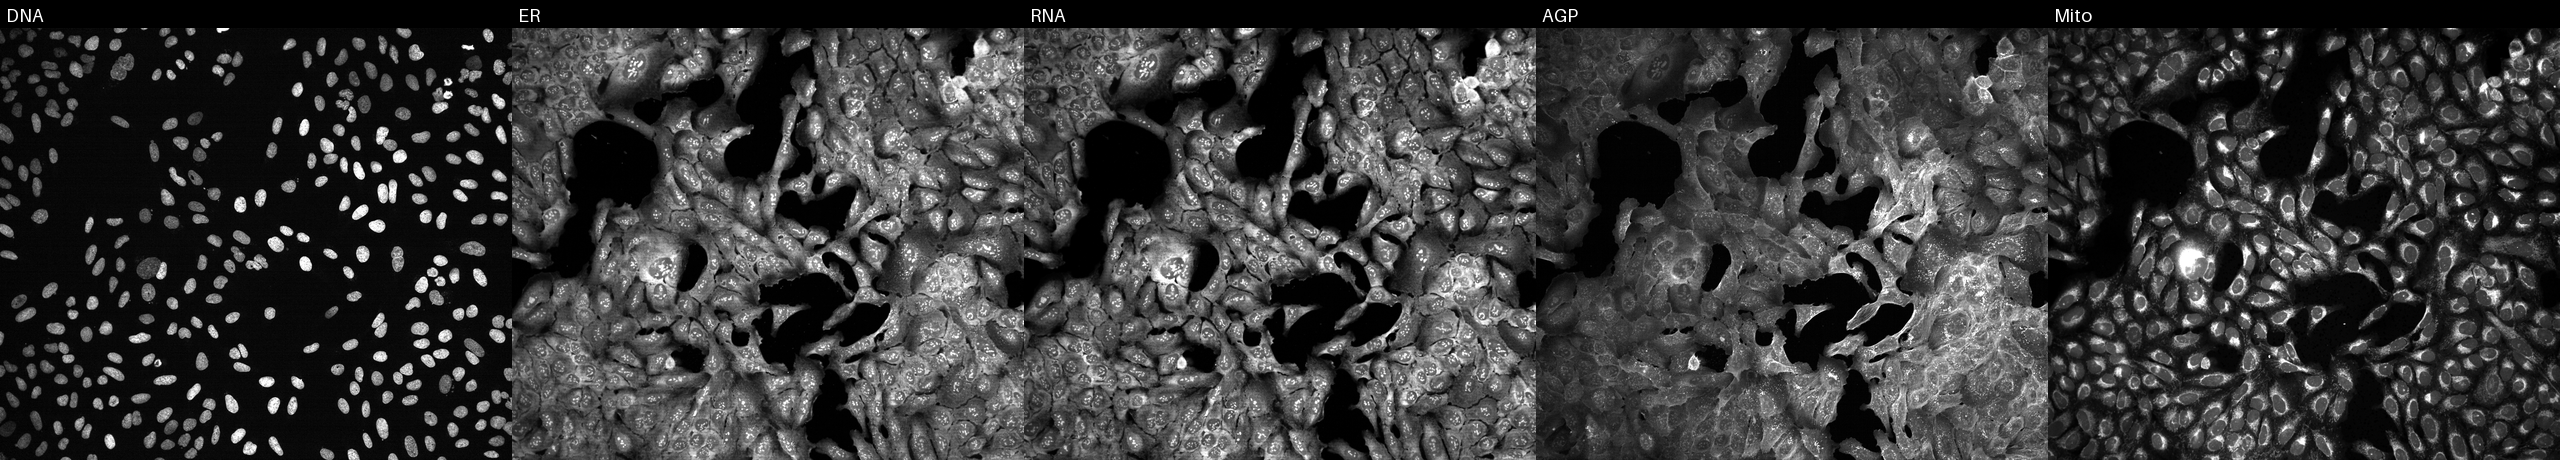
U2OS cells, Cell Painting assay, with ZNF652 knocked out by CRISPR (JUMP id JCP2022_807927). The five panels, left to right, show Hoechst 33342, concanavalin A, SYTO 14, phalloidin and WGA, MitoTracker. Each panel is percentile-stretched 16-bit fluorescence.